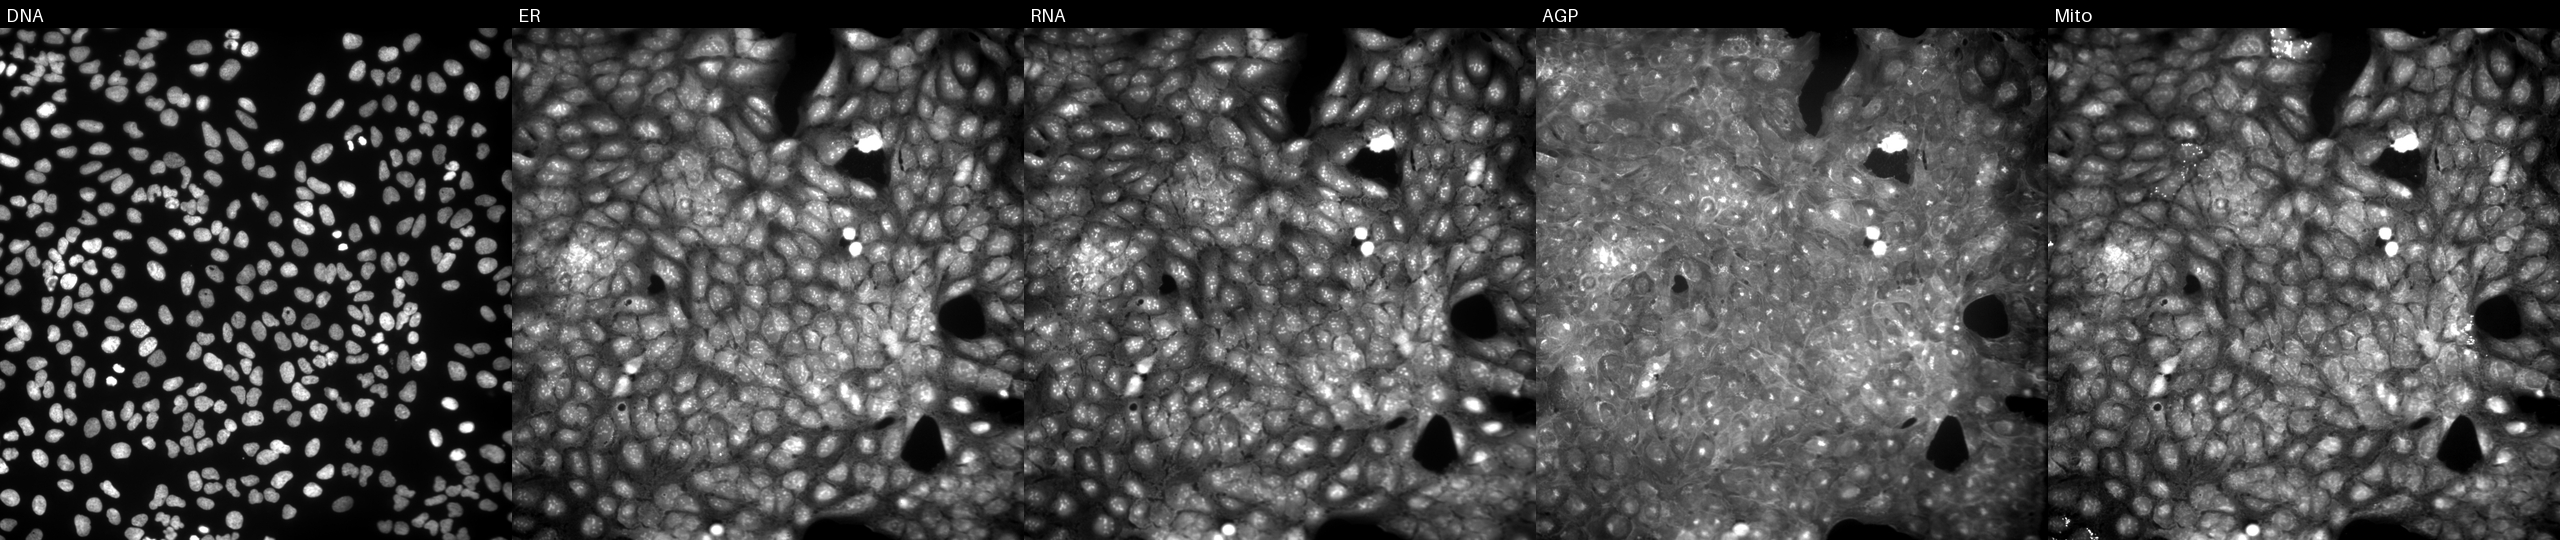
Panels show, left to right, Hoechst 33342, concanavalin A, SYTO 14, phalloidin and WGA, MitoTracker. U2OS osteosarcoma cells treated with a small-molecule compound (InChIKey WZGGLUQLQCFCGG-UHFFFAOYSA-N) (JUMP id JCP2022_102148). Cell Painting assay, JUMP-CP dataset.